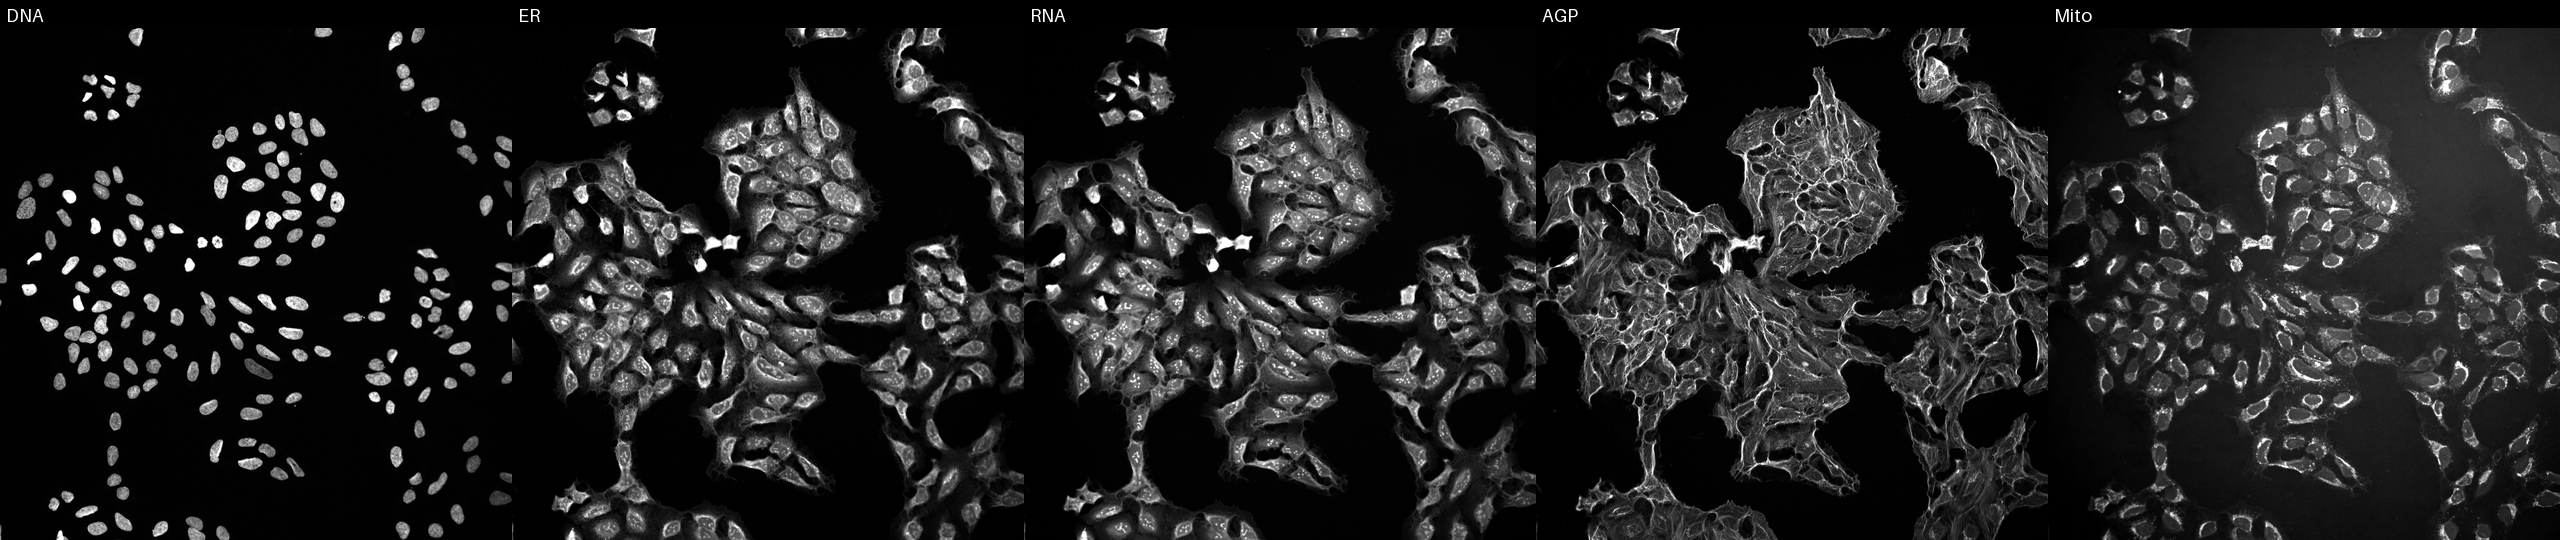
Five-channel Cell Painting image of U2OS cells treated with DMSO vehicle only (negative control). Panels show, left to right, DNA (nuclei); ER (endoplasmic reticulum); RNA (nucleoli and cytoplasmic RNA); AGP (actin cytoskeleton, Golgi, and plasma membrane); Mito (mitochondria).